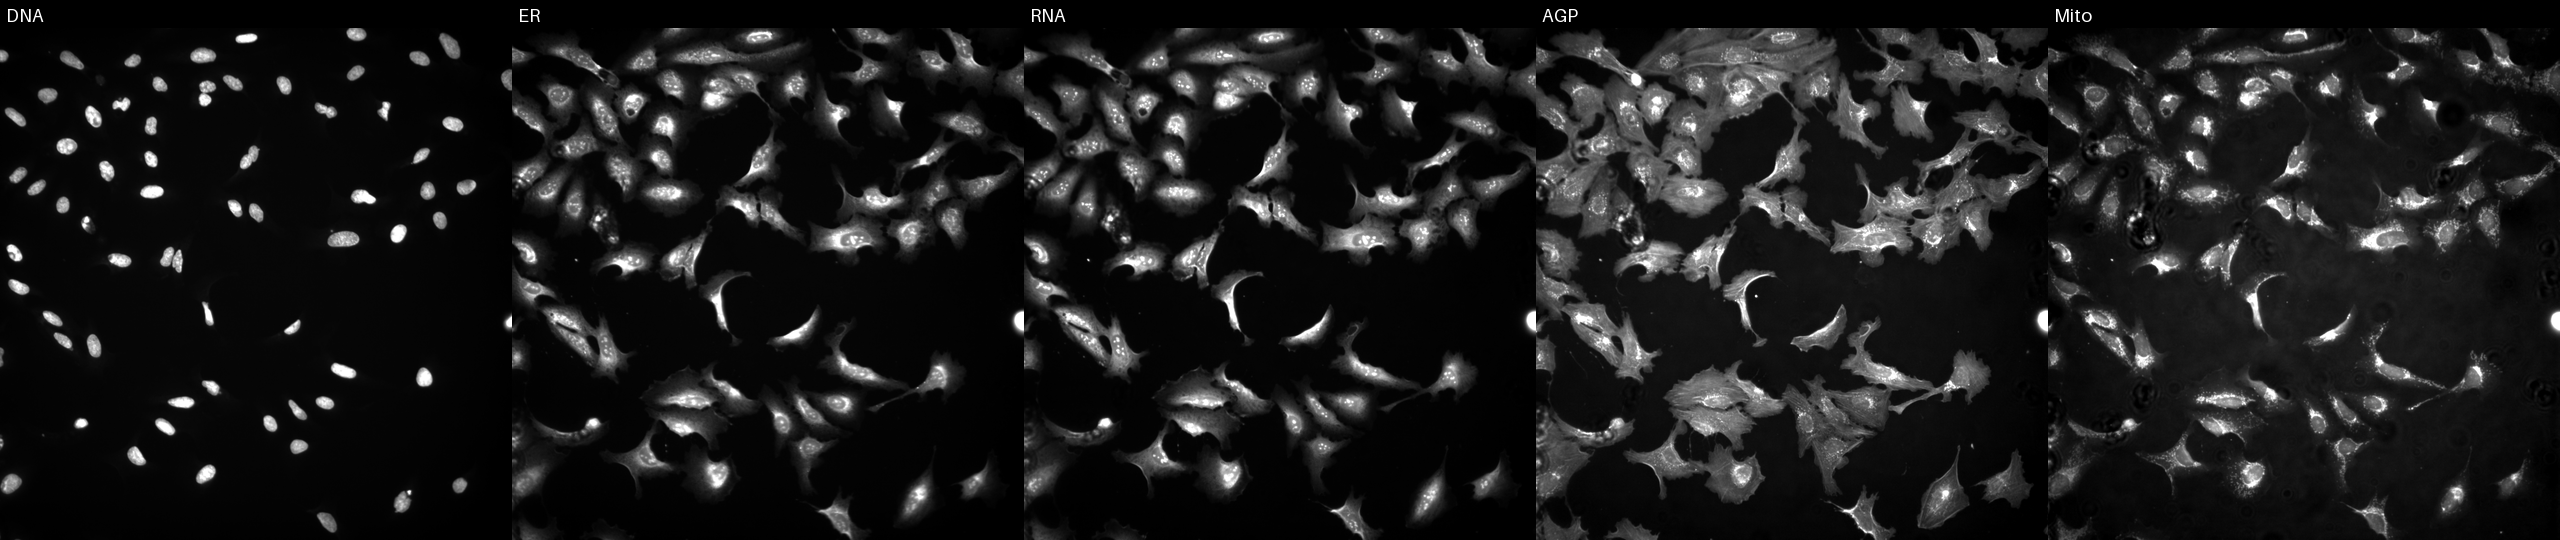
U2OS cells, Cell Painting assay, with CDK11B overexpressed (ORF). The five panels, left to right, show DNA (nuclei); ER (endoplasmic reticulum); RNA (nucleoli and cytoplasmic RNA); AGP (actin cytoskeleton, Golgi, and plasma membrane); Mito (mitochondria). Each panel is percentile-stretched 16-bit fluorescence.